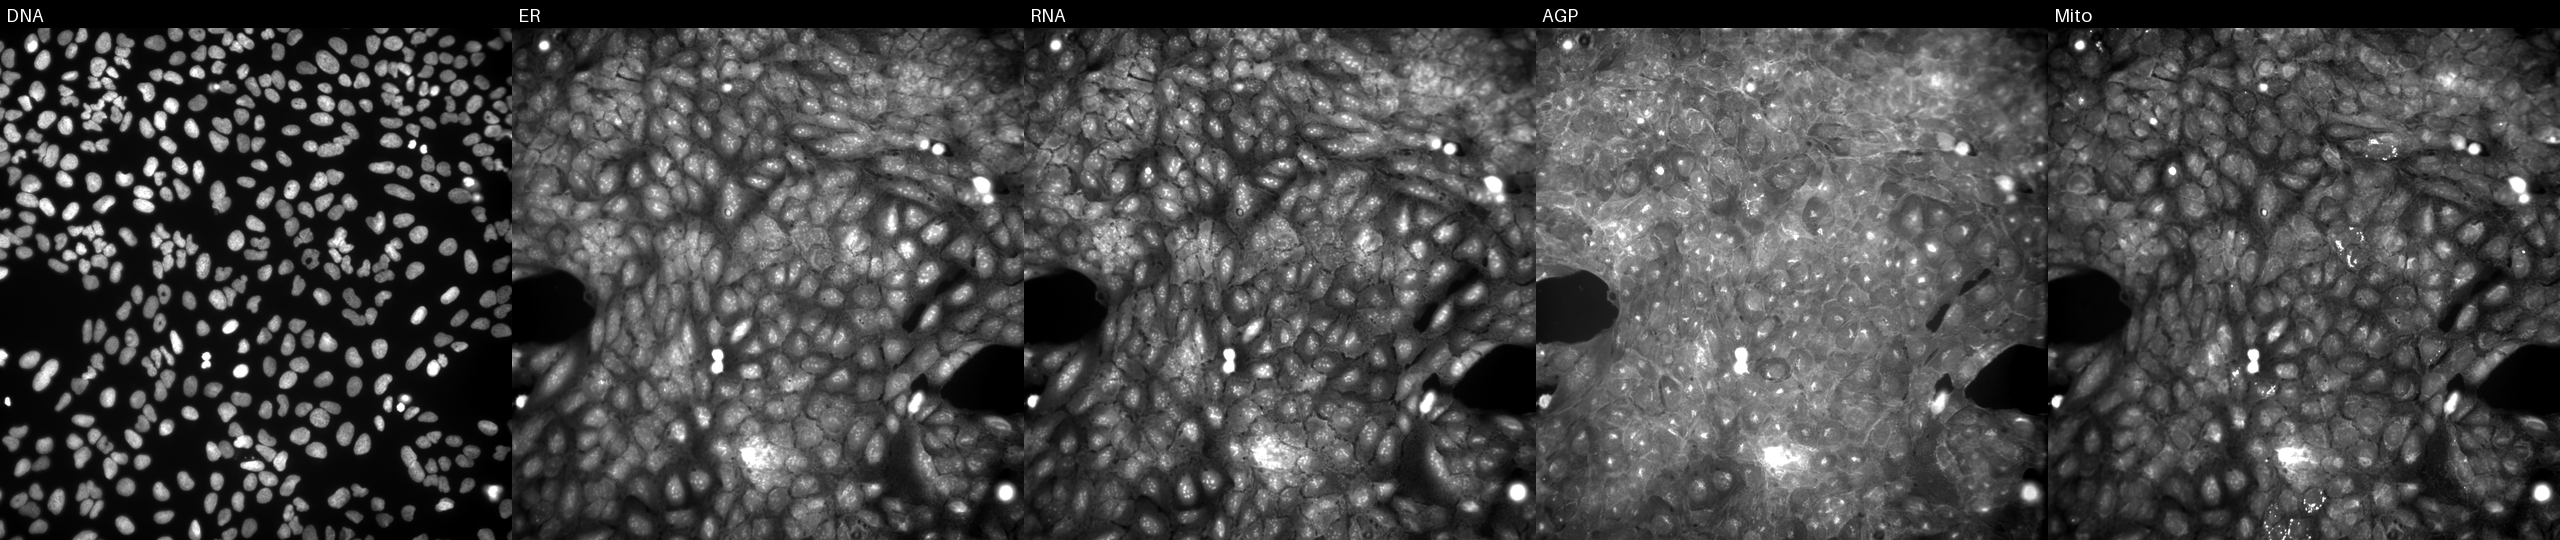
Channels (left→right): DNA, ER, RNA, AGP, and Mito. U2OS osteosarcoma cells treated with dexamethasone (positive-control compound). Cell Painting assay, JUMP-CP dataset.